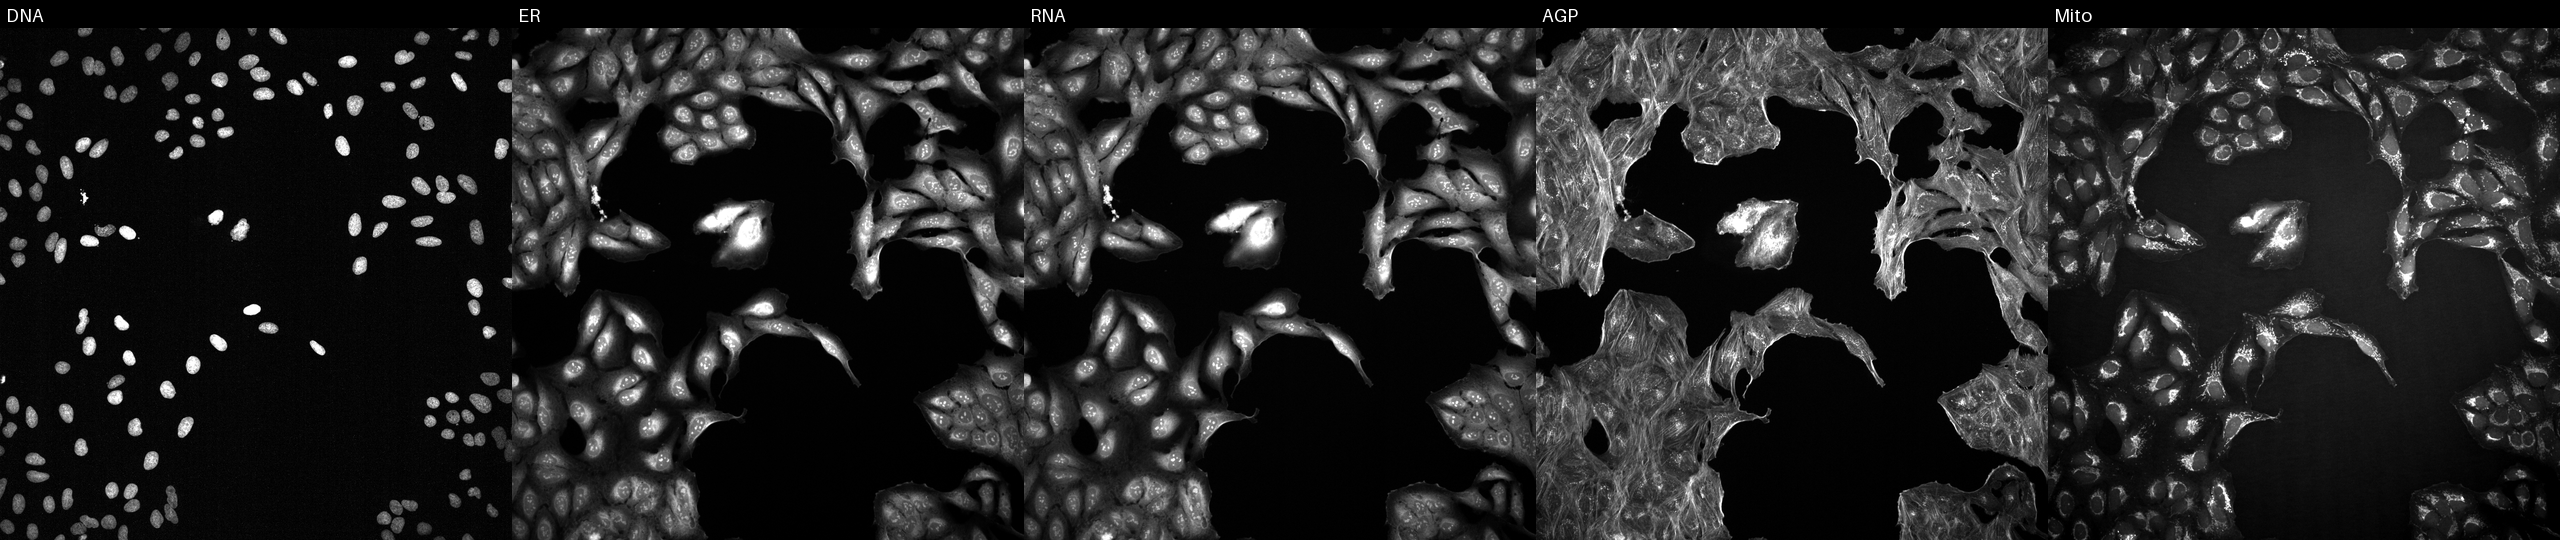
JUMP Cell Painting — TARGET2 plate. U2OS cells treated with DMSO vehicle only (negative control). Panels show, left to right, Hoechst 33342, concanavalin A, SYTO 14, phalloidin and WGA, MitoTracker.